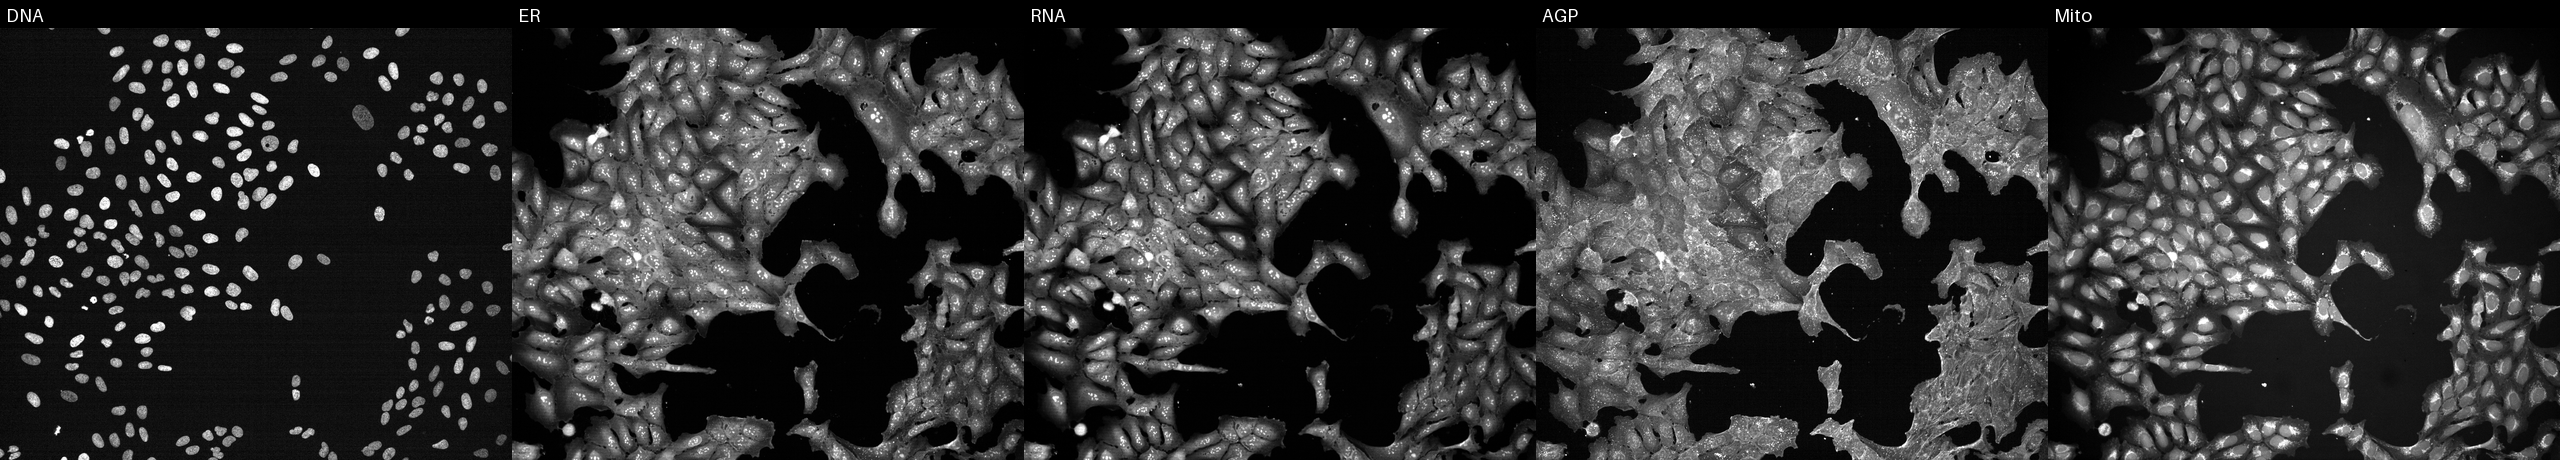
High-content fluorescence microscopy (Cell Painting). Cell line: U2OS. Perturbation: exposed to a small-molecule compound (JUMP id JCP2022_062326). Channels (left→right): DNA, ER, RNA, AGP, and Mito.